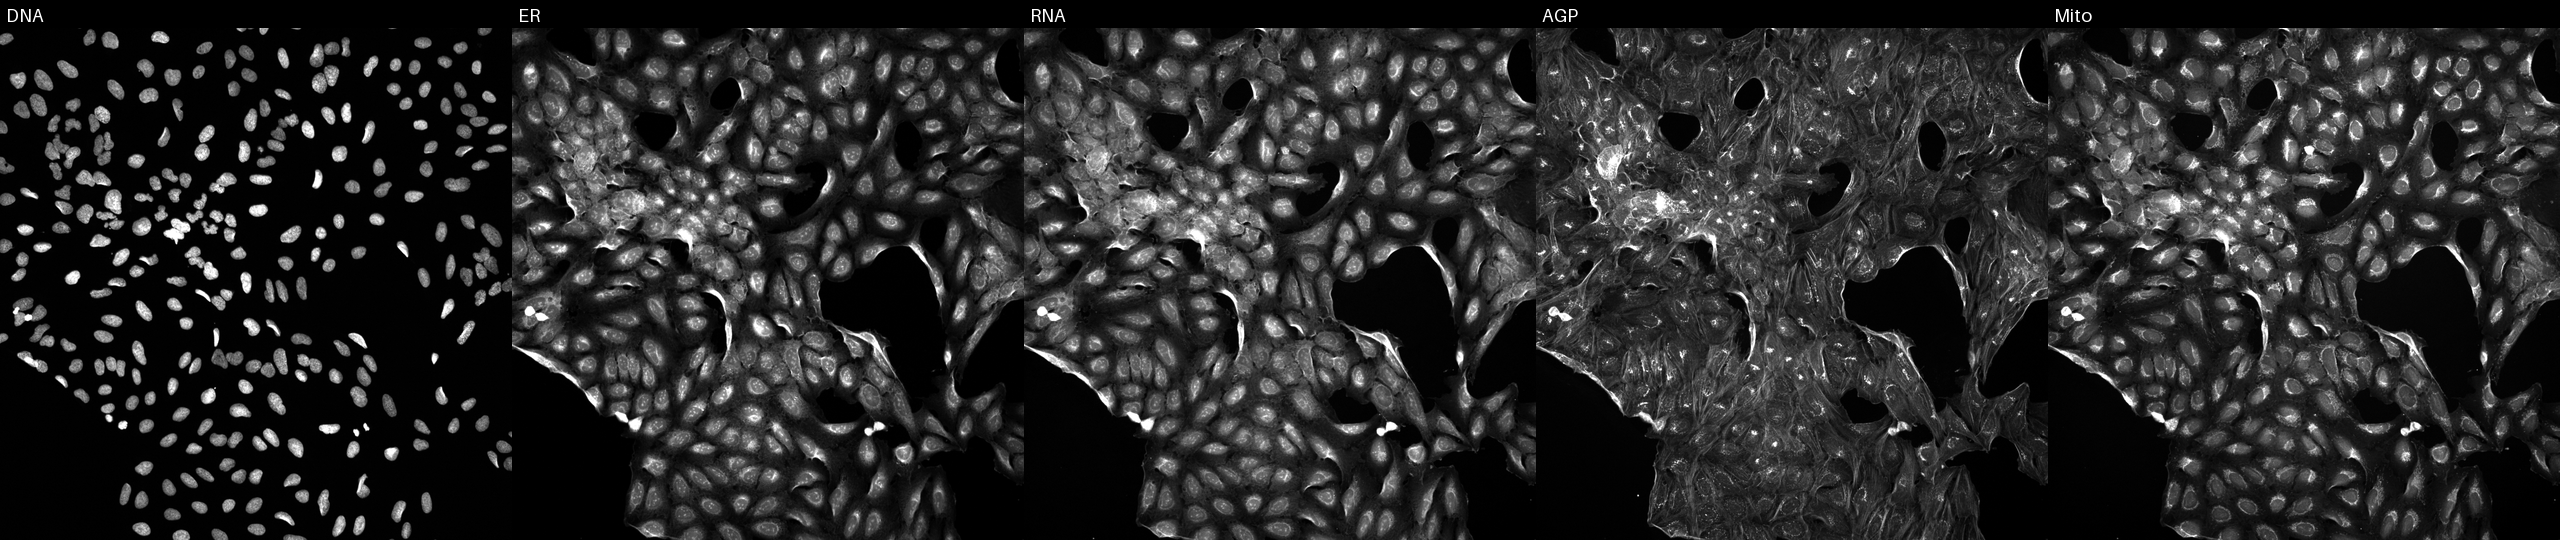
High-content fluorescence microscopy (Cell Painting). Cell line: U2OS. Perturbation: treated with a small-molecule compound (InChIKey ZKKZXMXIVBOHGI-UHFFFAOYSA-N). From left to right: Hoechst 33342, concanavalin A, SYTO 14, phalloidin and WGA, MitoTracker.